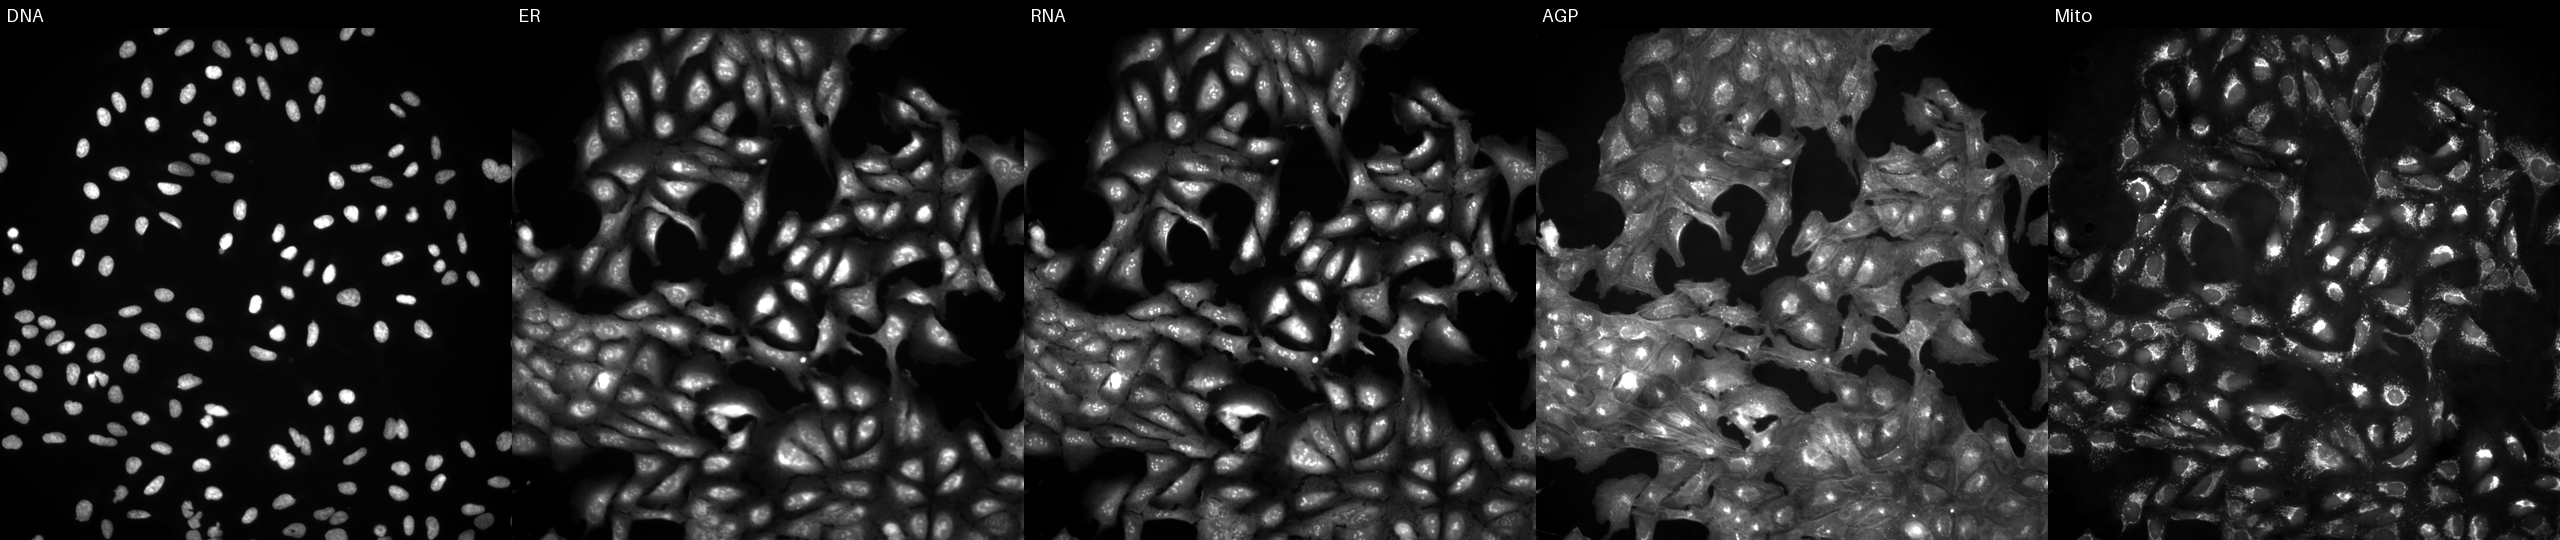
U2OS cells, Cell Painting assay, untreated (empty-well control). Panels show, left to right, DNA, ER, RNA, AGP, and Mito. Each panel is percentile-stretched 16-bit fluorescence. Source 4, plate BR00123946, well O06.